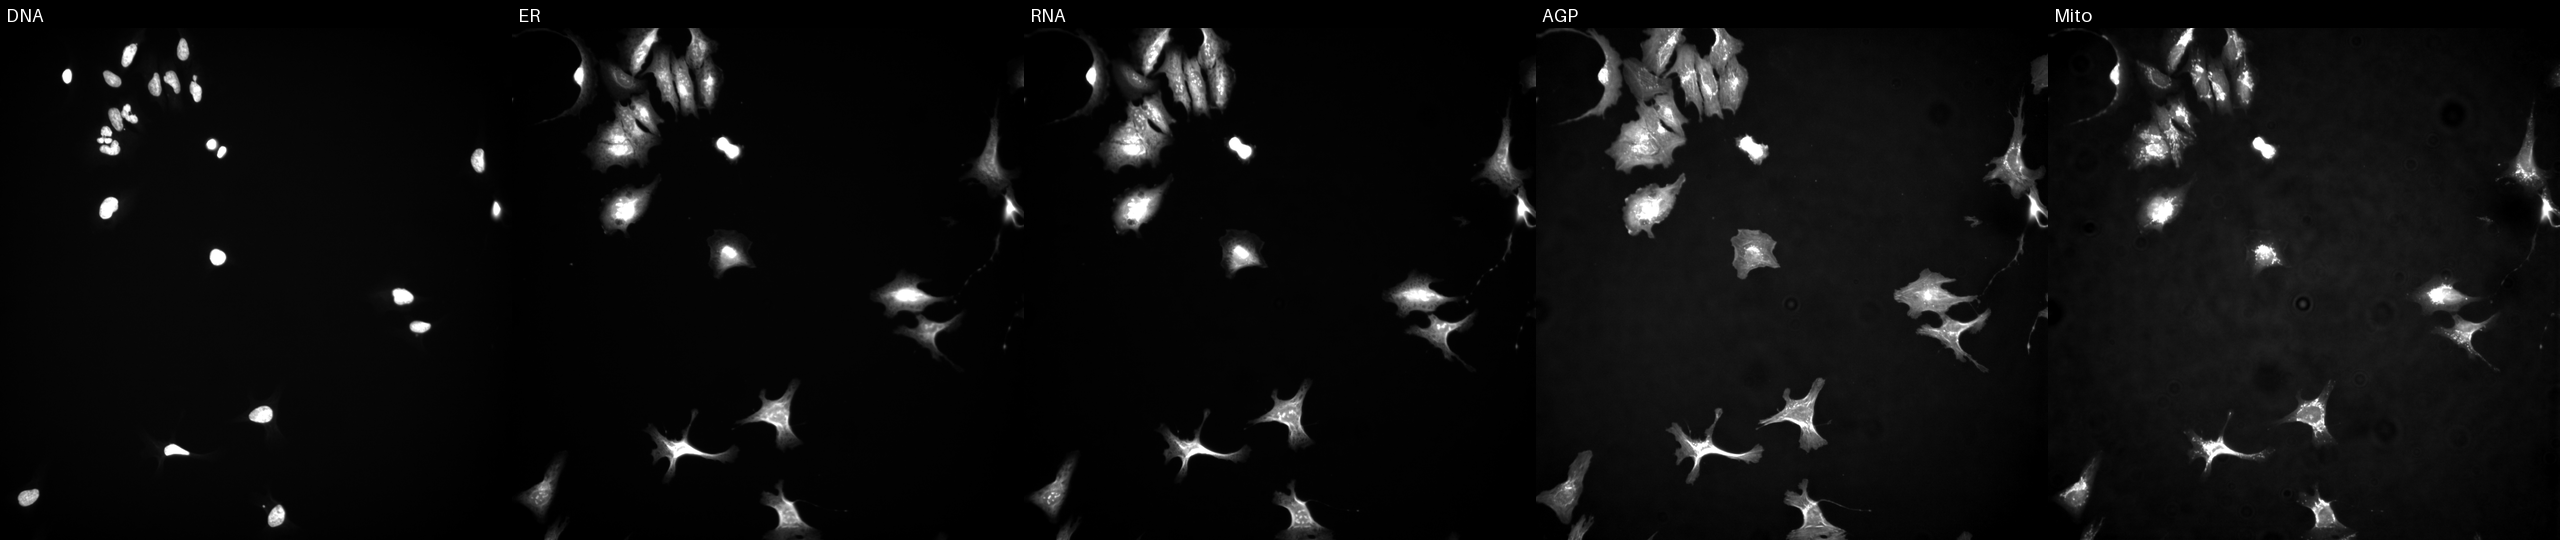
JUMP Cell Painting — ORF plate. U2OS cells expressing eGFP (ORF positive control). The five panels, left to right, show Hoechst 33342, concanavalin A, SYTO 14, phalloidin and WGA, MitoTracker.